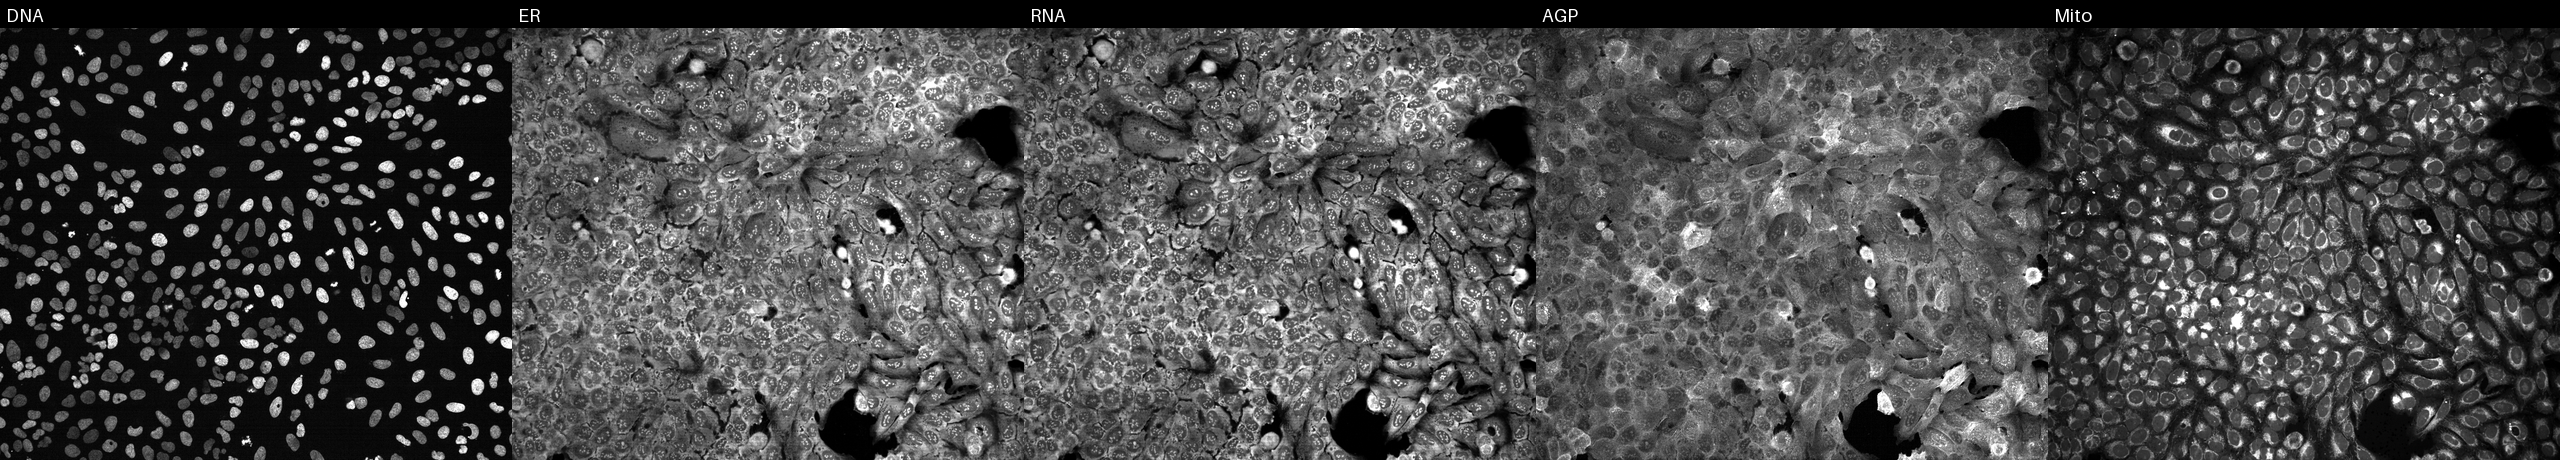
Panels show, left to right, DNA, ER, RNA, AGP, and Mito. U2OS osteosarcoma cells with FABP3 knocked out by CRISPR (JUMP id JCP2022_802247). Cell Painting assay, JUMP-CP dataset.